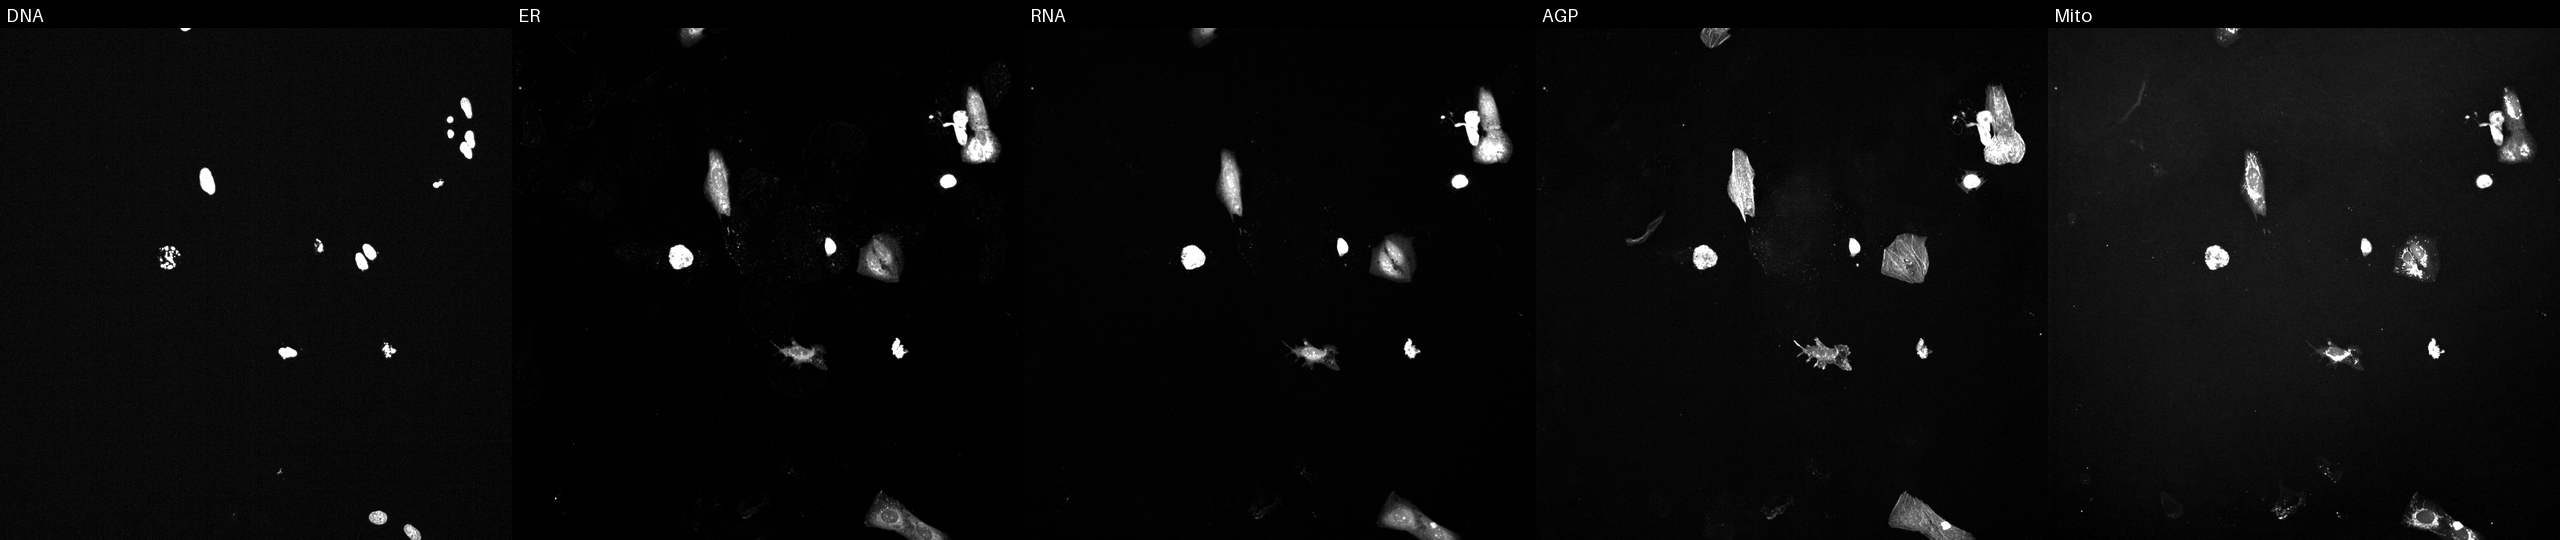
JUMP Cell Painting — TARGET2 plate. U2OS cells exposed to a small-molecule compound [SMILES: CC(C)c1cc(-c2n[nH]c(=O)n2-c2ccc3c(ccn3C)c2)c(O)cc1O] (JUMP id JCP2022_080920). Channels (left→right): Hoechst 33342, concanavalin A, SYTO 14, phalloidin and WGA, MitoTracker. Source 6, plate 110000293081, well D13.